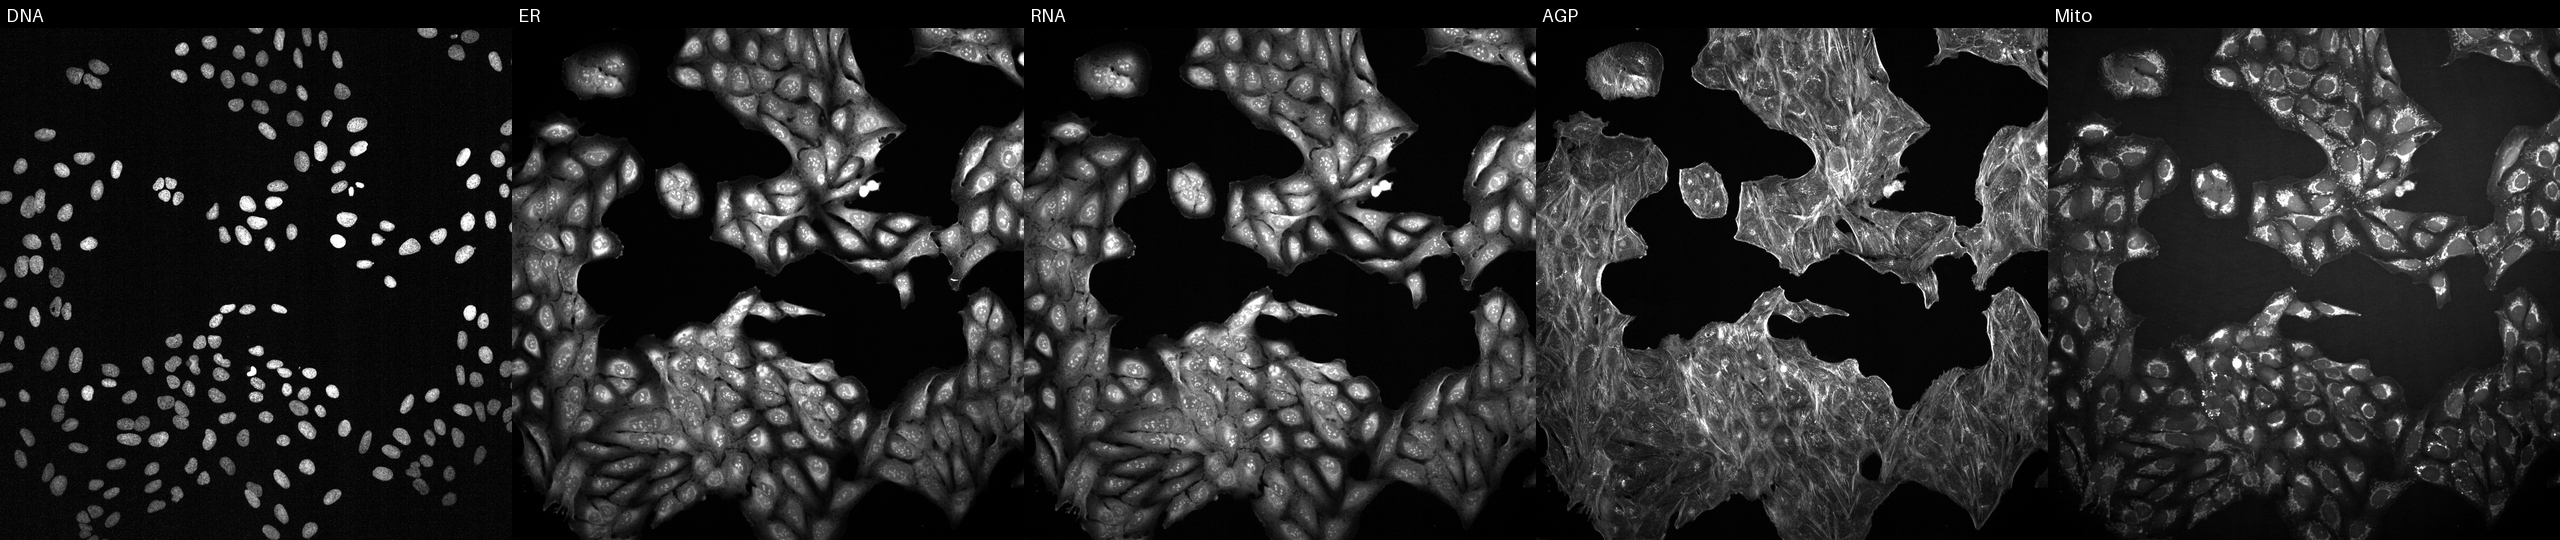
High-content fluorescence microscopy (Cell Painting). Cell line: U2OS. Perturbation: exposed to a small-molecule compound (InChIKey TZDUHAJSIBHXDL-UHFFFAOYSA-N). Panels show, left to right, DNA, ER, RNA, AGP, and Mito.